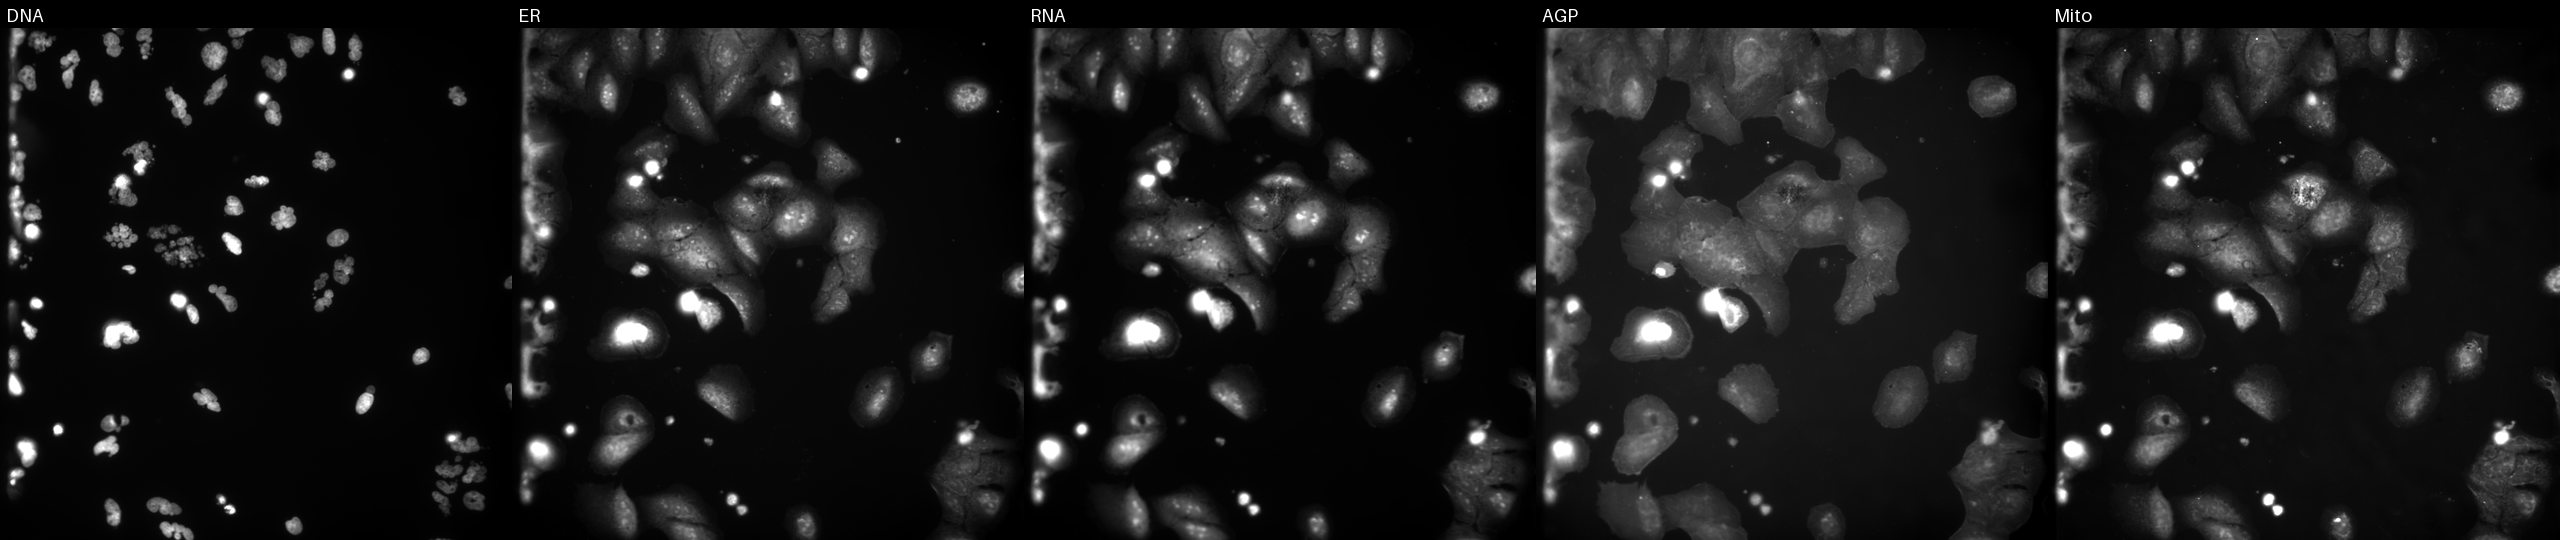
JUMP Cell Painting — COMPOUND plate. U2OS cells treated with a small-molecule compound (JUMP id JCP2022_115077). The five panels, left to right, show DNA (nuclei); ER (endoplasmic reticulum); RNA (nucleoli and cytoplasmic RNA); AGP (actin cytoskeleton, Golgi, and plasma membrane); Mito (mitochondria). Source 9, plate GR00003382, well G17.